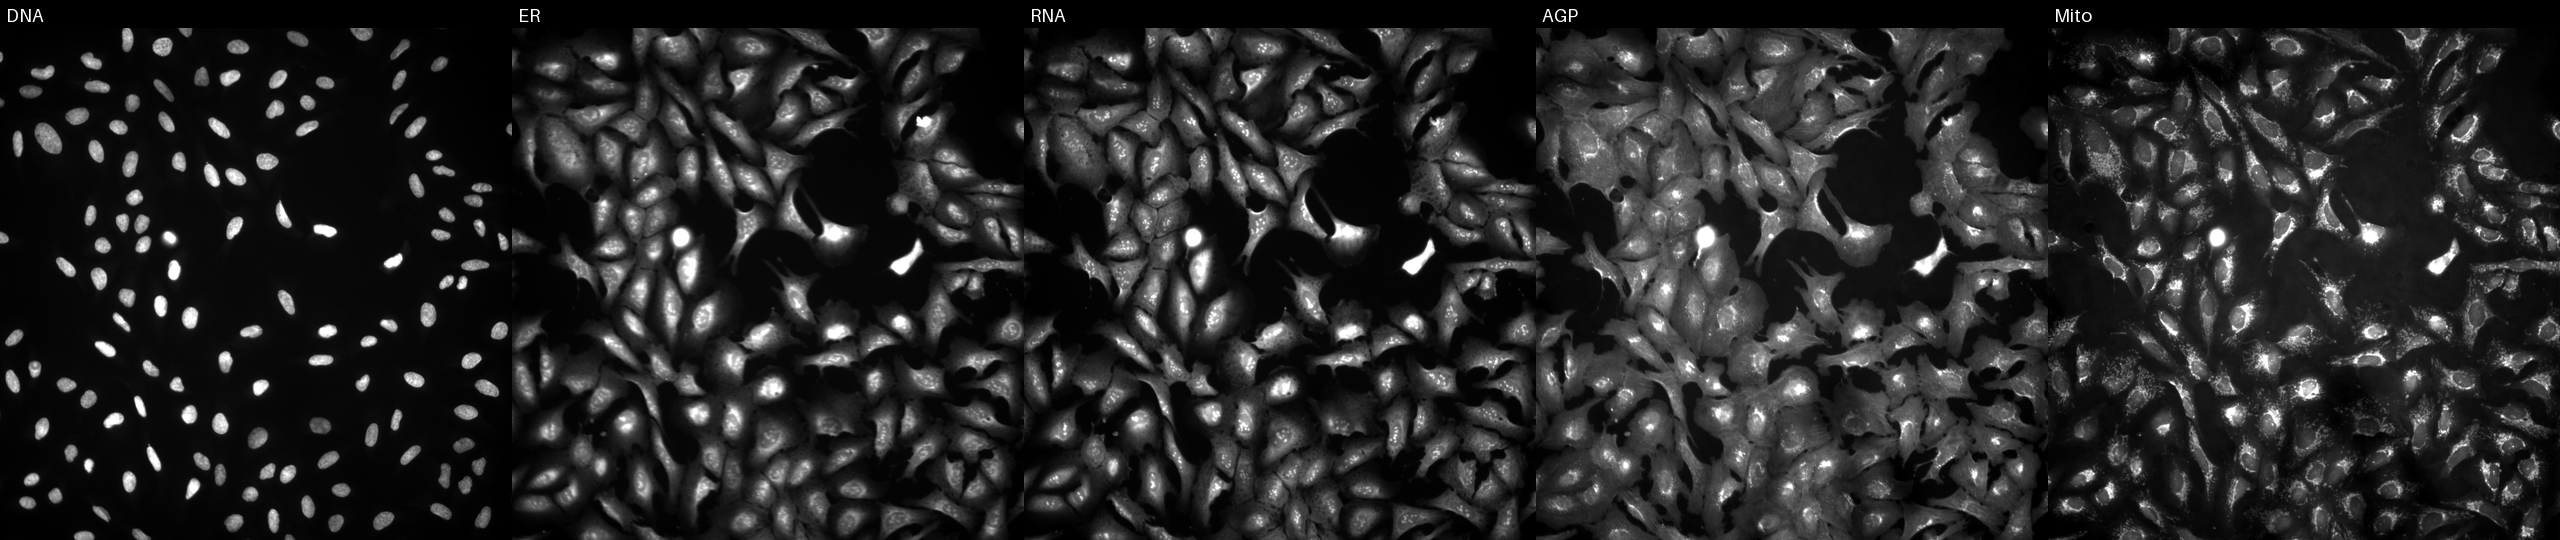
High-content fluorescence microscopy (Cell Painting). Cell line: U2OS. Perturbation: untreated (empty-well control). From left to right: DNA (nuclei); ER (endoplasmic reticulum); RNA (nucleoli and cytoplasmic RNA); AGP (actin cytoskeleton, Golgi, and plasma membrane); Mito (mitochondria). Source 4, plate BR00121543, well M04.